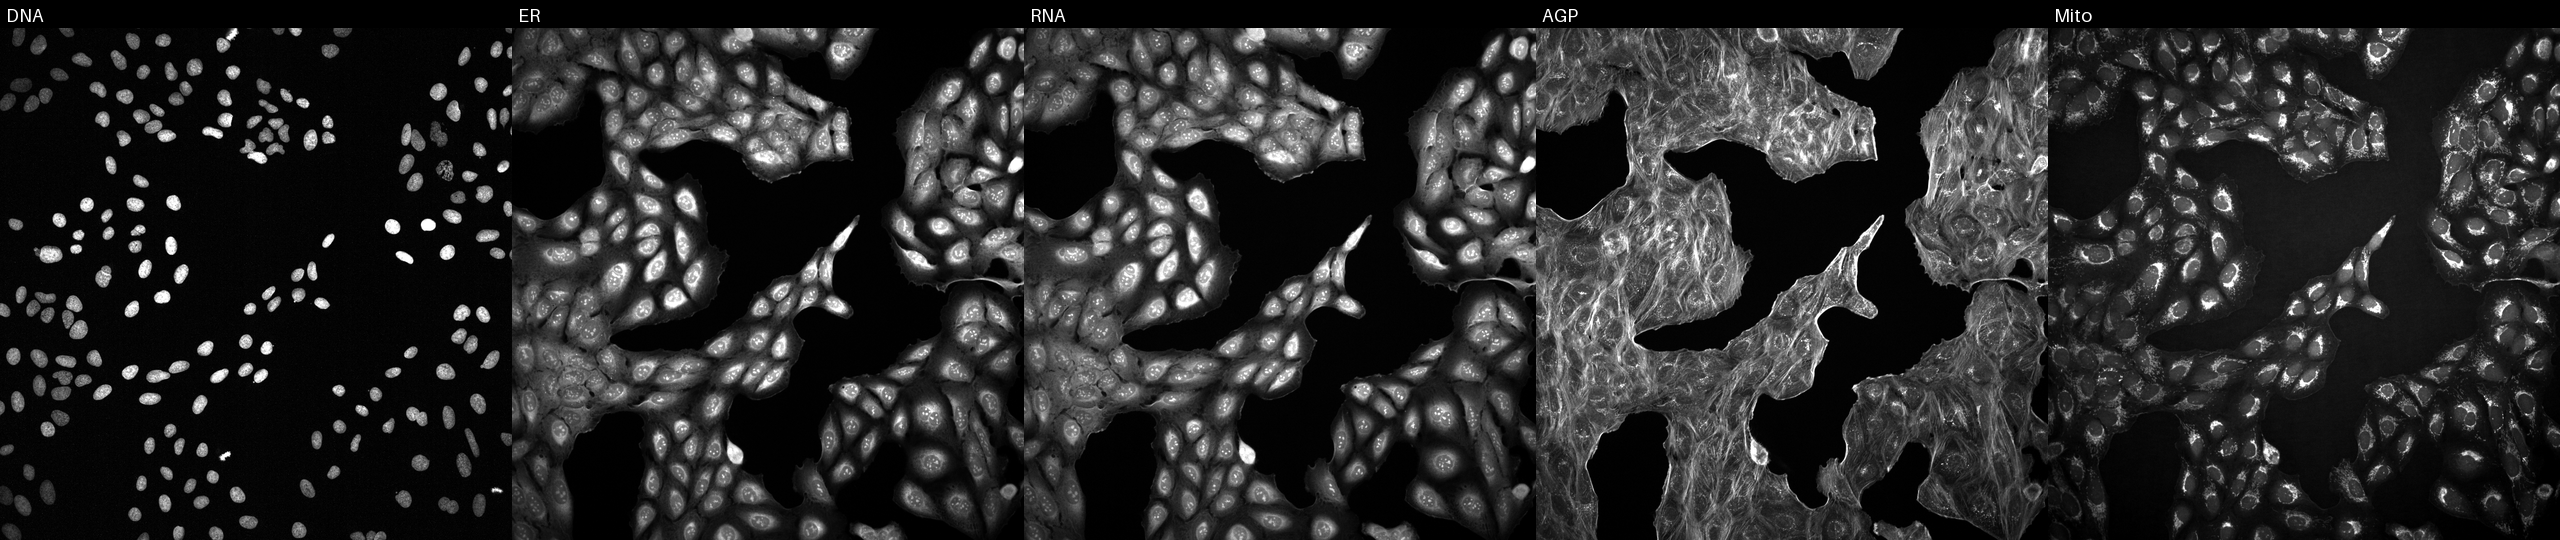
JUMP Cell Painting — COMPOUND plate. U2OS cells with an unidentified perturbation (not annotated in JUMP metadata). From left to right: DNA (nuclei); ER (endoplasmic reticulum); RNA (nucleoli and cytoplasmic RNA); AGP (actin cytoskeleton, Golgi, and plasma membrane); Mito (mitochondria). Source 2, plate 1053601756, well H03.